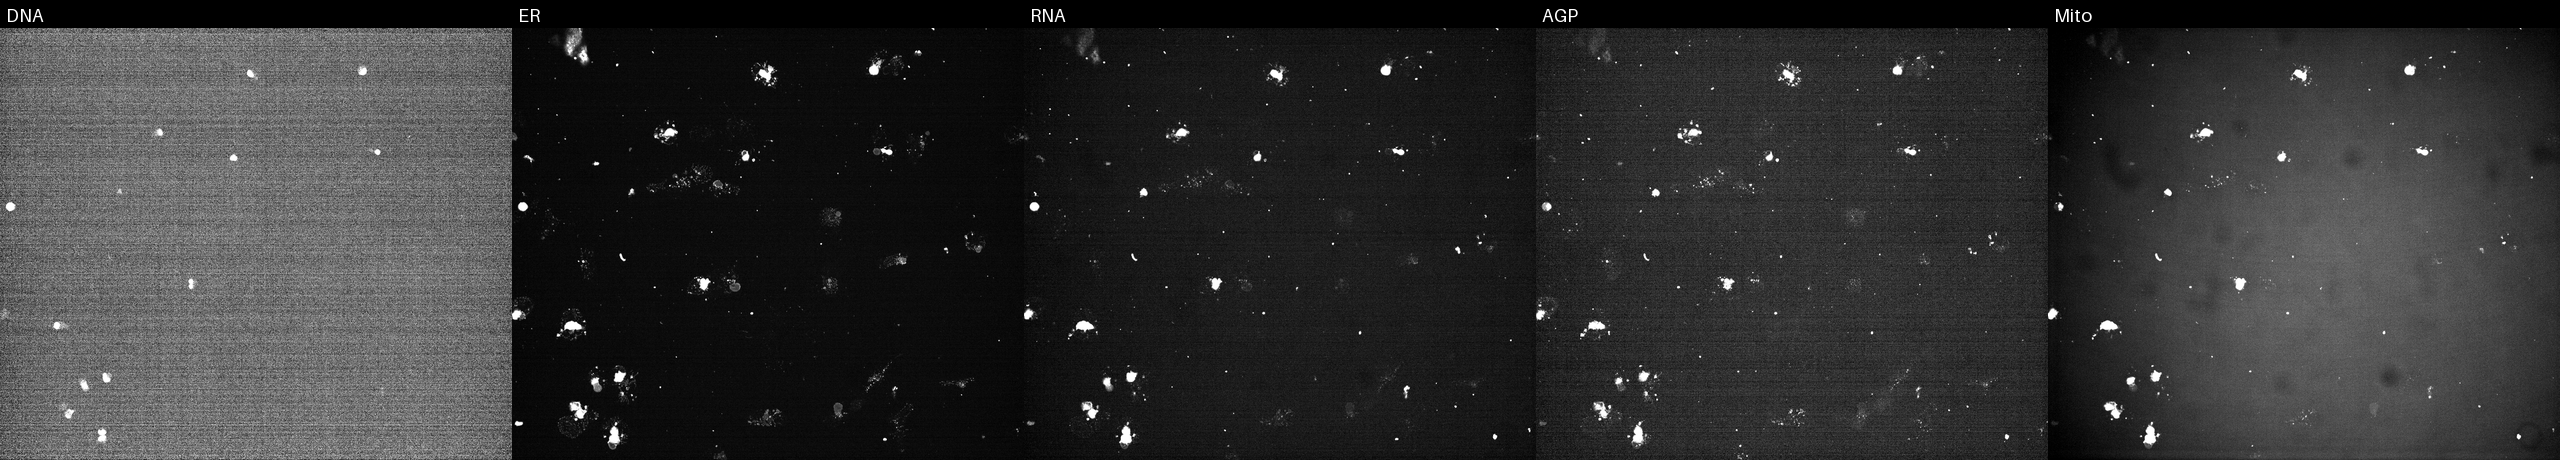
The five panels, left to right, show DNA, ER, RNA, AGP, and Mito. U2OS osteosarcoma cells exposed to a small-molecule compound (InChIKey VERWOWGGCGHDQE-UHFFFAOYSA-N) (JUMP id JCP2022_093480). Cell Painting assay, JUMP-CP dataset.